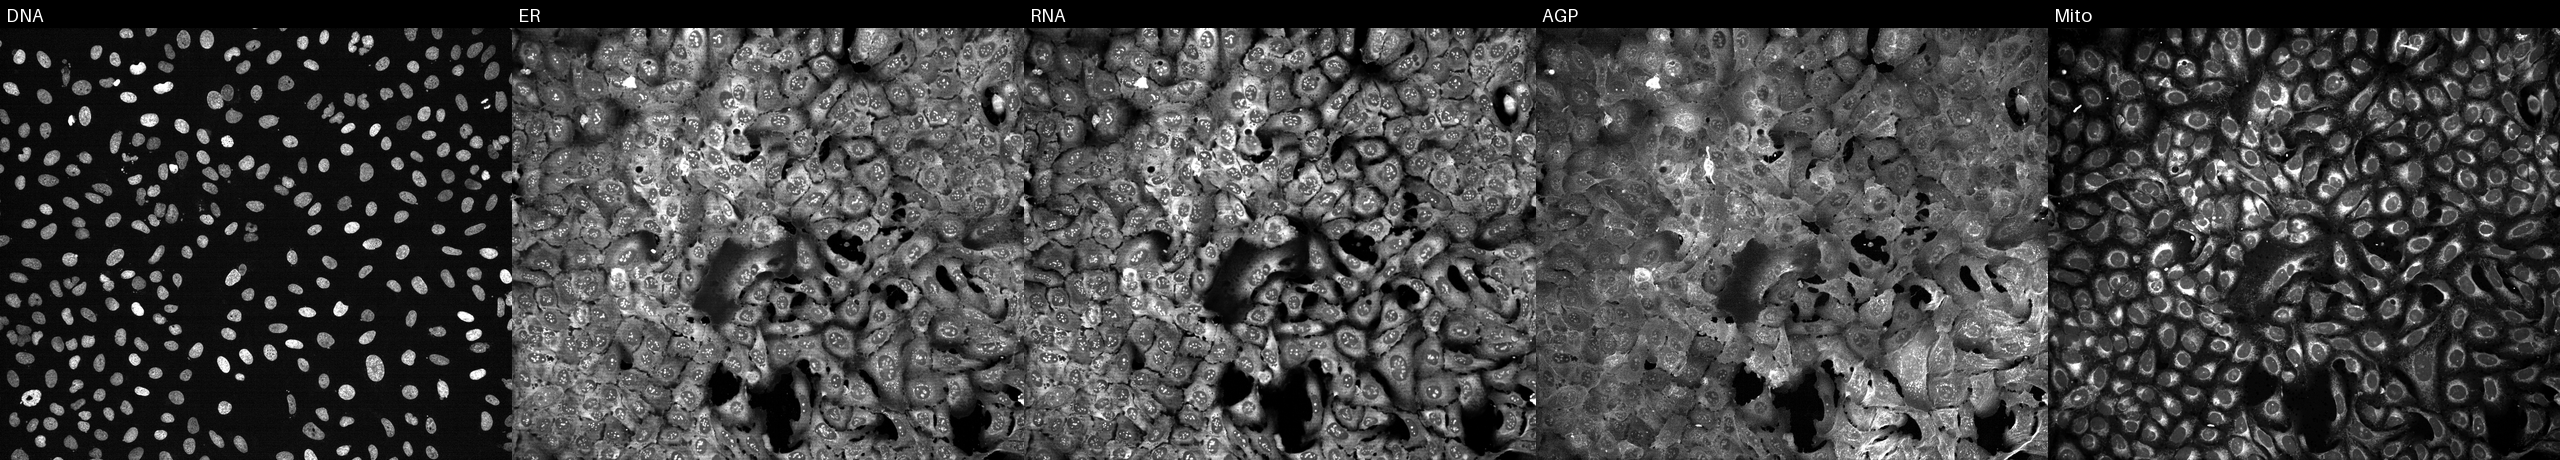
Channels (left→right): DNA, ER, RNA, AGP, and Mito. U2OS osteosarcoma cells following CRISPR knockout of ALDOA. Cell Painting assay, JUMP-CP dataset.